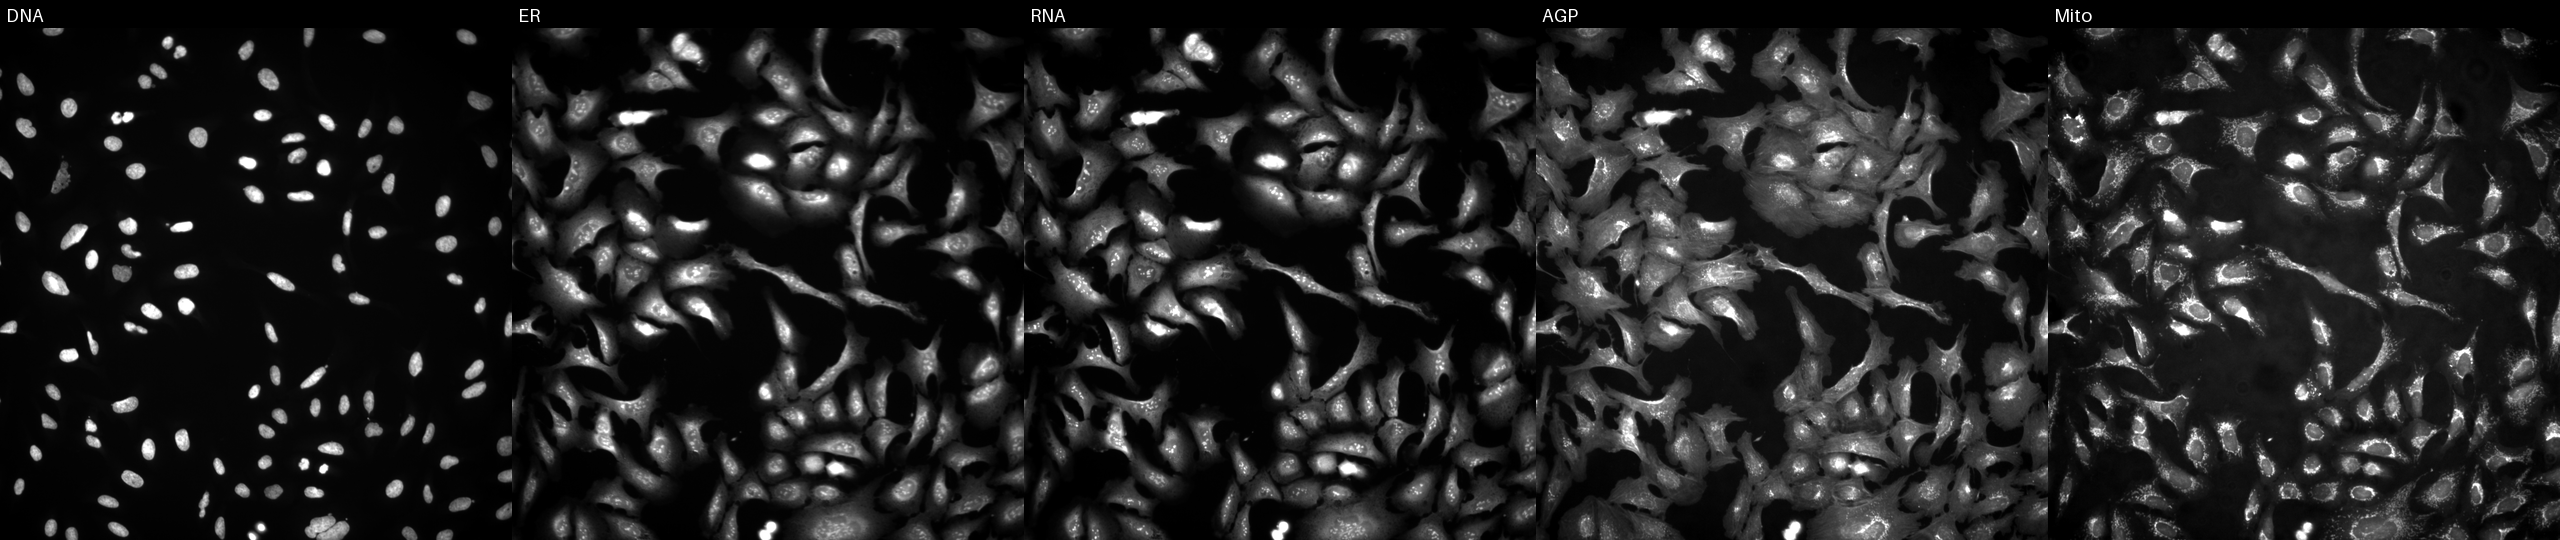
JUMP Cell Painting — ORF plate. U2OS cells overexpressing XLOC_l2_006955 via ORF transduction. Panels show, left to right, DNA, ER, RNA, AGP, and Mito.